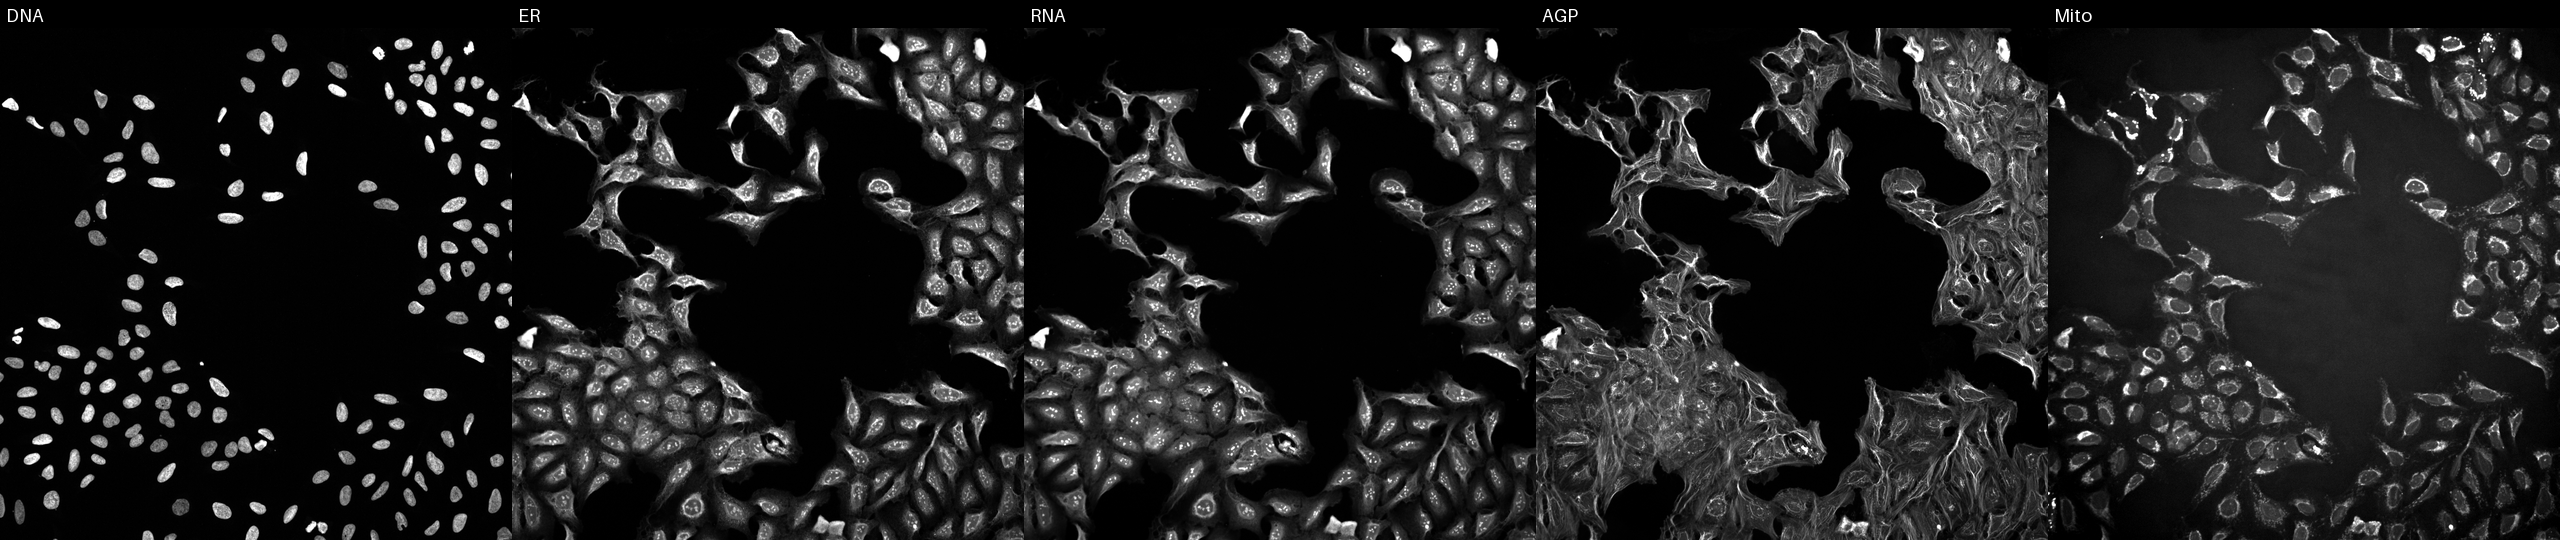
High-content fluorescence microscopy (Cell Painting). Cell line: U2OS. Perturbation: treated with DMSO vehicle only (negative control). The five panels, left to right, show DNA, ER, RNA, AGP, and Mito.